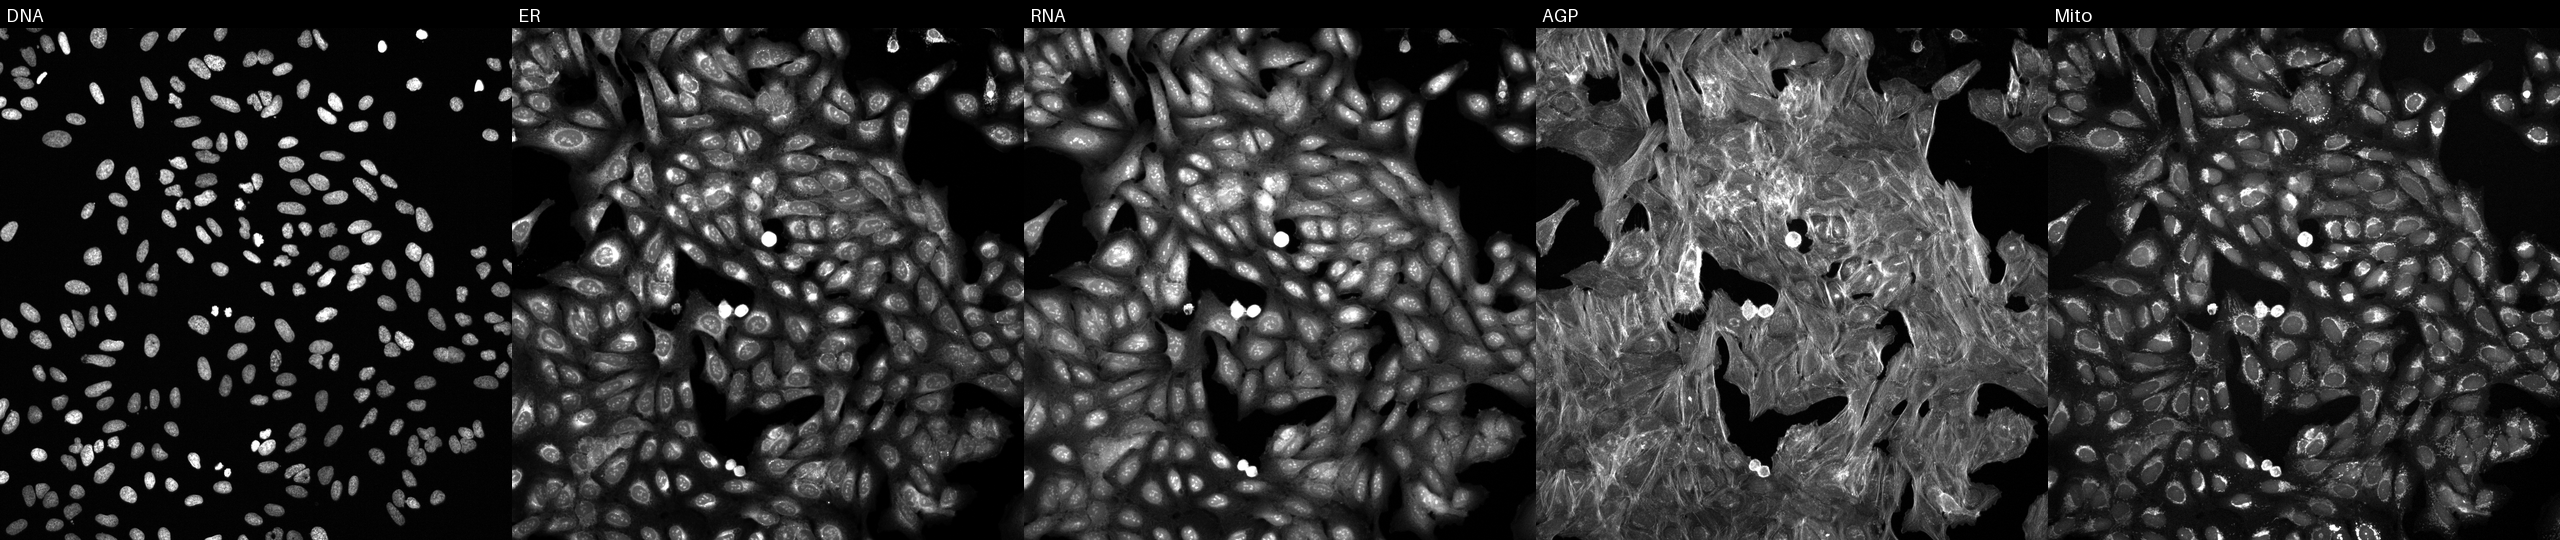
JUMP Cell Painting — TARGET2 plate. U2OS cells exposed to a small-molecule compound (InChIKey YCYMCMYLORLIJX-UHFFFAOYSA-N) (JUMP id JCP2022_107658). From left to right: DNA, ER, RNA, AGP, and Mito.